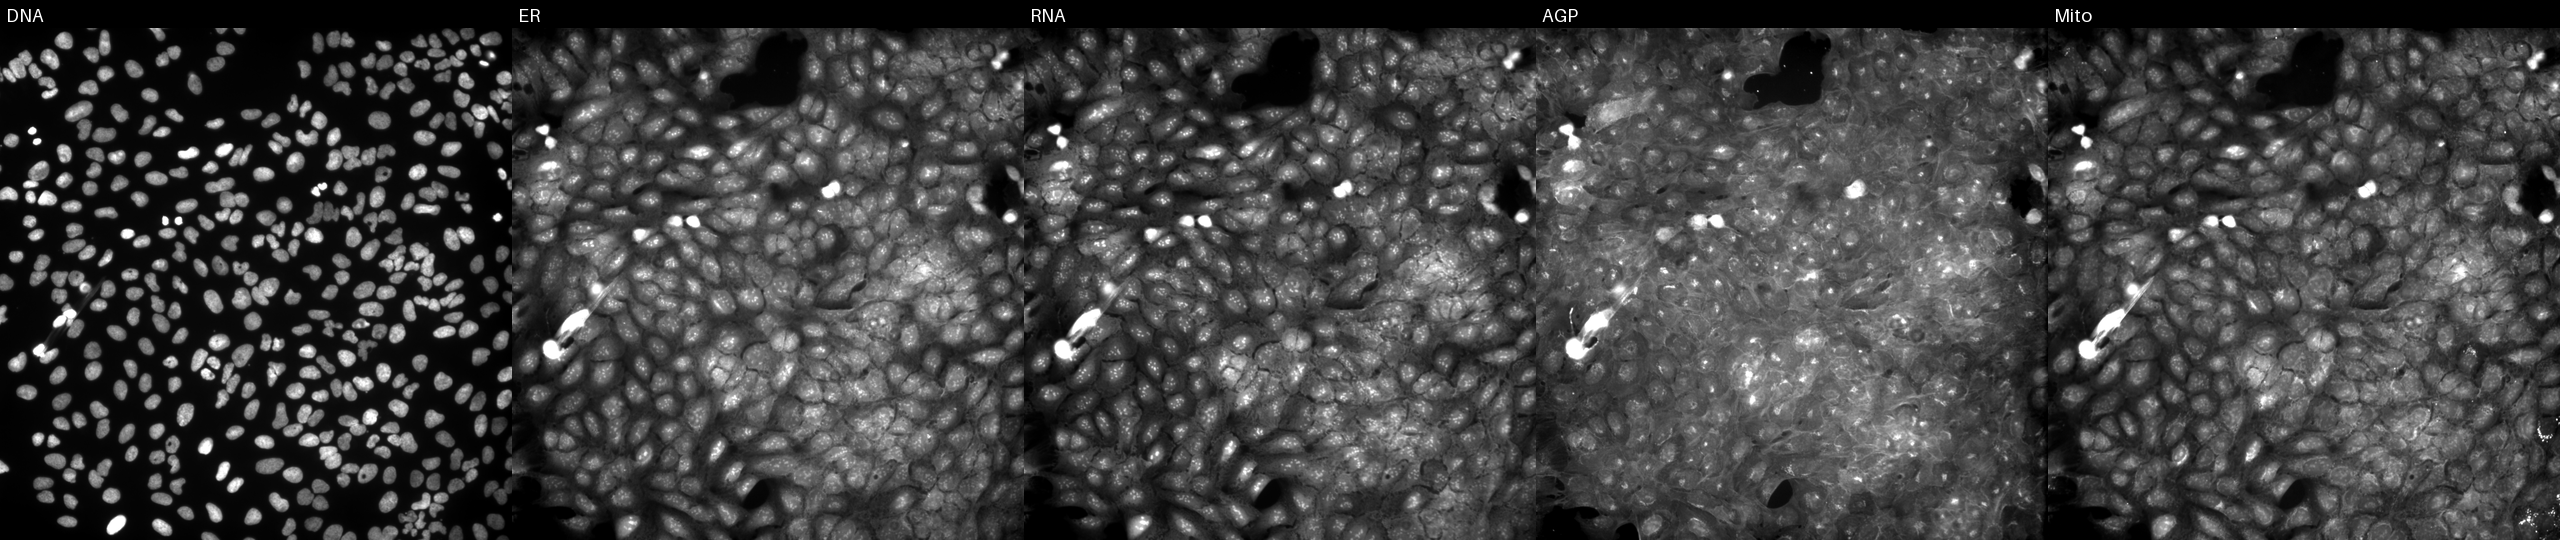
U2OS cells, Cell Painting assay, exposed to a small-molecule compound. Panels show, left to right, Hoechst 33342, concanavalin A, SYTO 14, phalloidin and WGA, MitoTracker. Each panel is percentile-stretched 16-bit fluorescence.